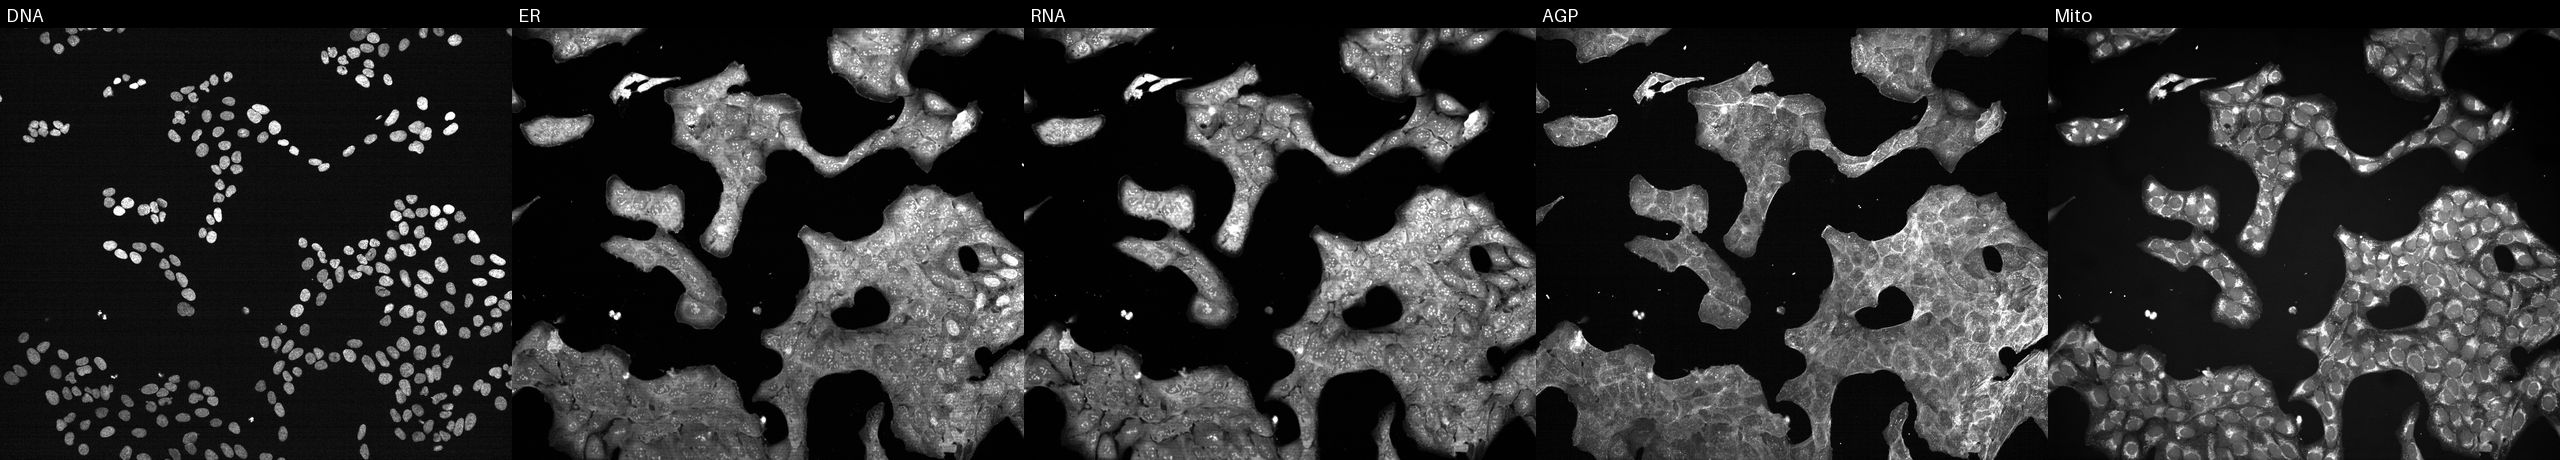
Five-channel Cell Painting image of U2OS cells perturbed with a small-molecule compound (InChIKey RYMZZMVNJRMUDD-UHFFFAOYSA-N) [SMILES: CCC(C)(C)C(=O)OC1CC(C)C=C2C=CC(C)C(CCC3CC(O)CC(=O)O3)C21] (JUMP id JCP2022_081555). Channels (left→right): Hoechst 33342, concanavalin A, SYTO 14, phalloidin and WGA, MitoTracker.